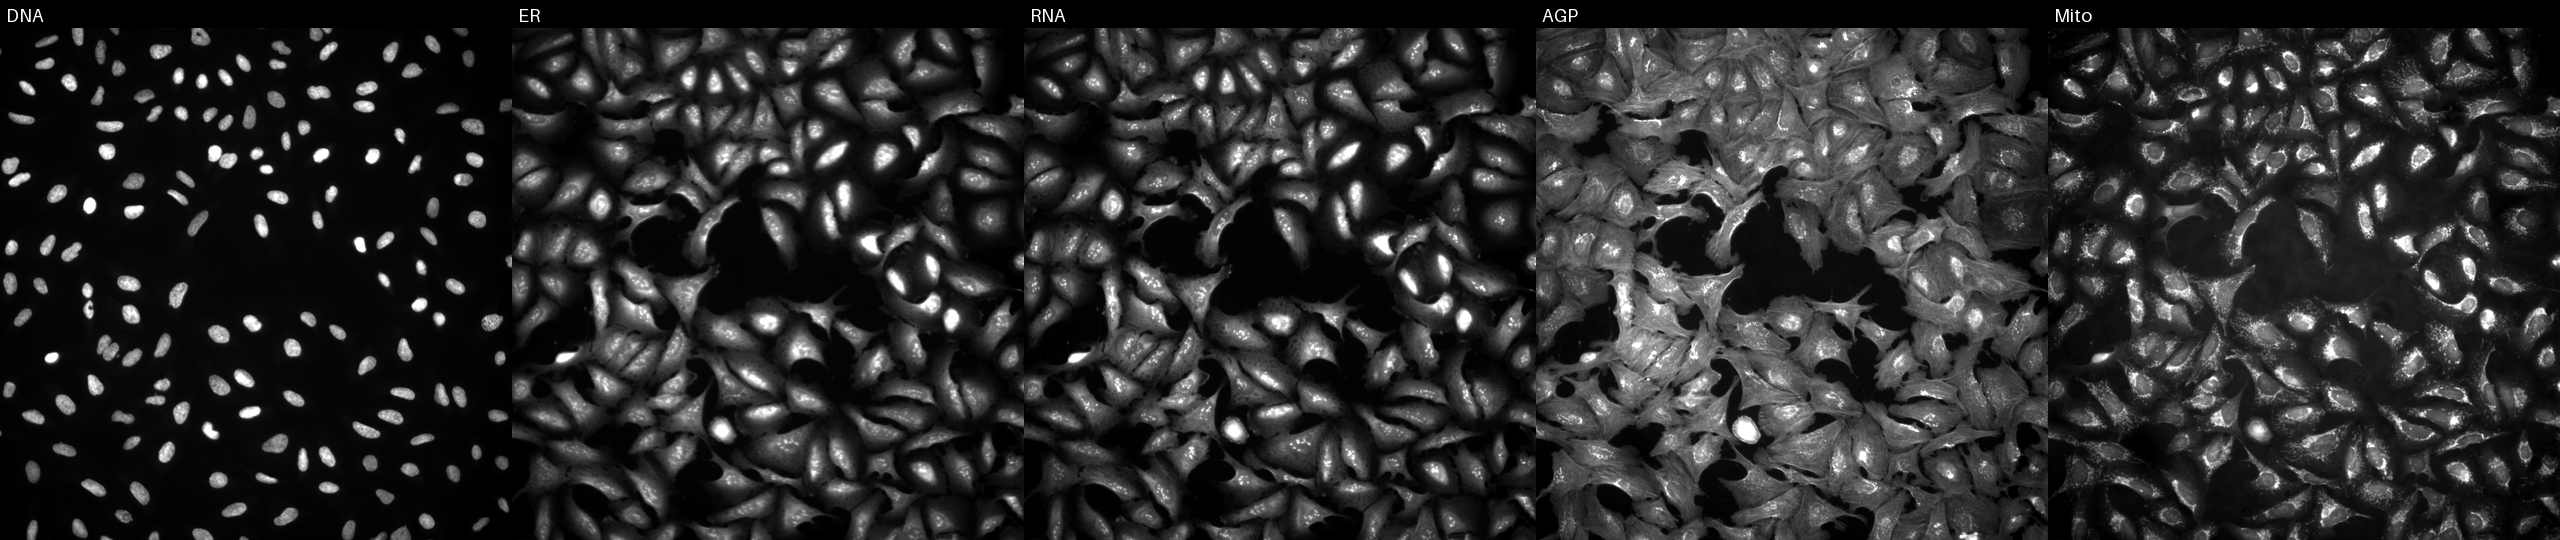
JUMP Cell Painting — ORF plate. U2OS cells transduced with an ORF construct for RAB40A. The five panels, left to right, show DNA (nuclei); ER (endoplasmic reticulum); RNA (nucleoli and cytoplasmic RNA); AGP (actin cytoskeleton, Golgi, and plasma membrane); Mito (mitochondria). Source 4, plate BR00124784, well O02.